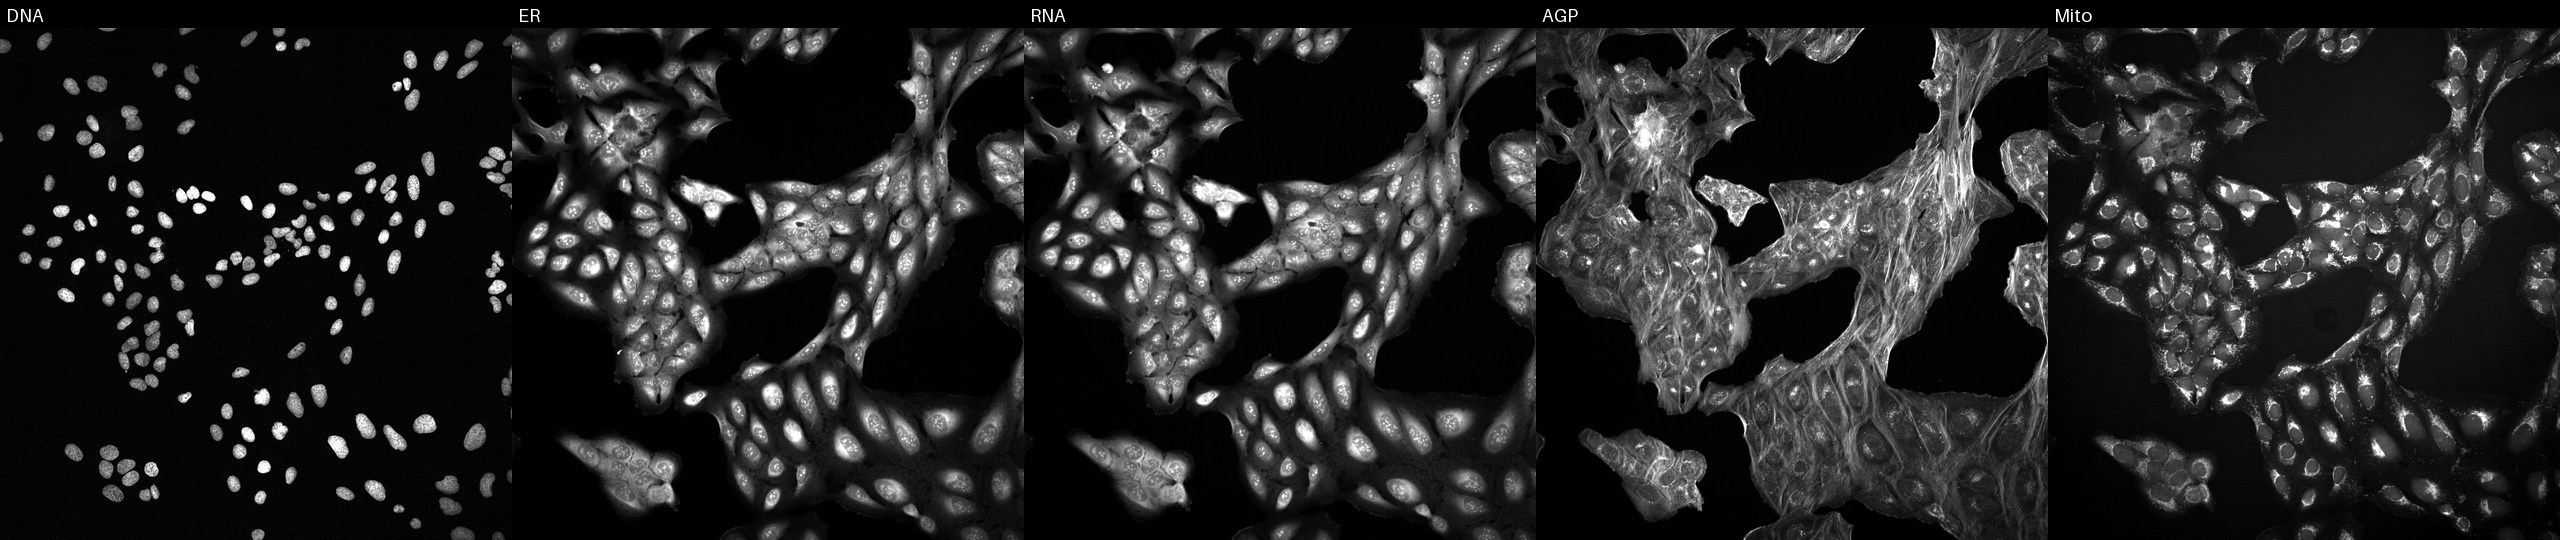
U2OS cells, Cell Painting assay, with an unidentified perturbation (not annotated in JUMP metadata). The five panels, left to right, show Hoechst 33342, concanavalin A, SYTO 14, phalloidin and WGA, MitoTracker. Each panel is percentile-stretched 16-bit fluorescence.